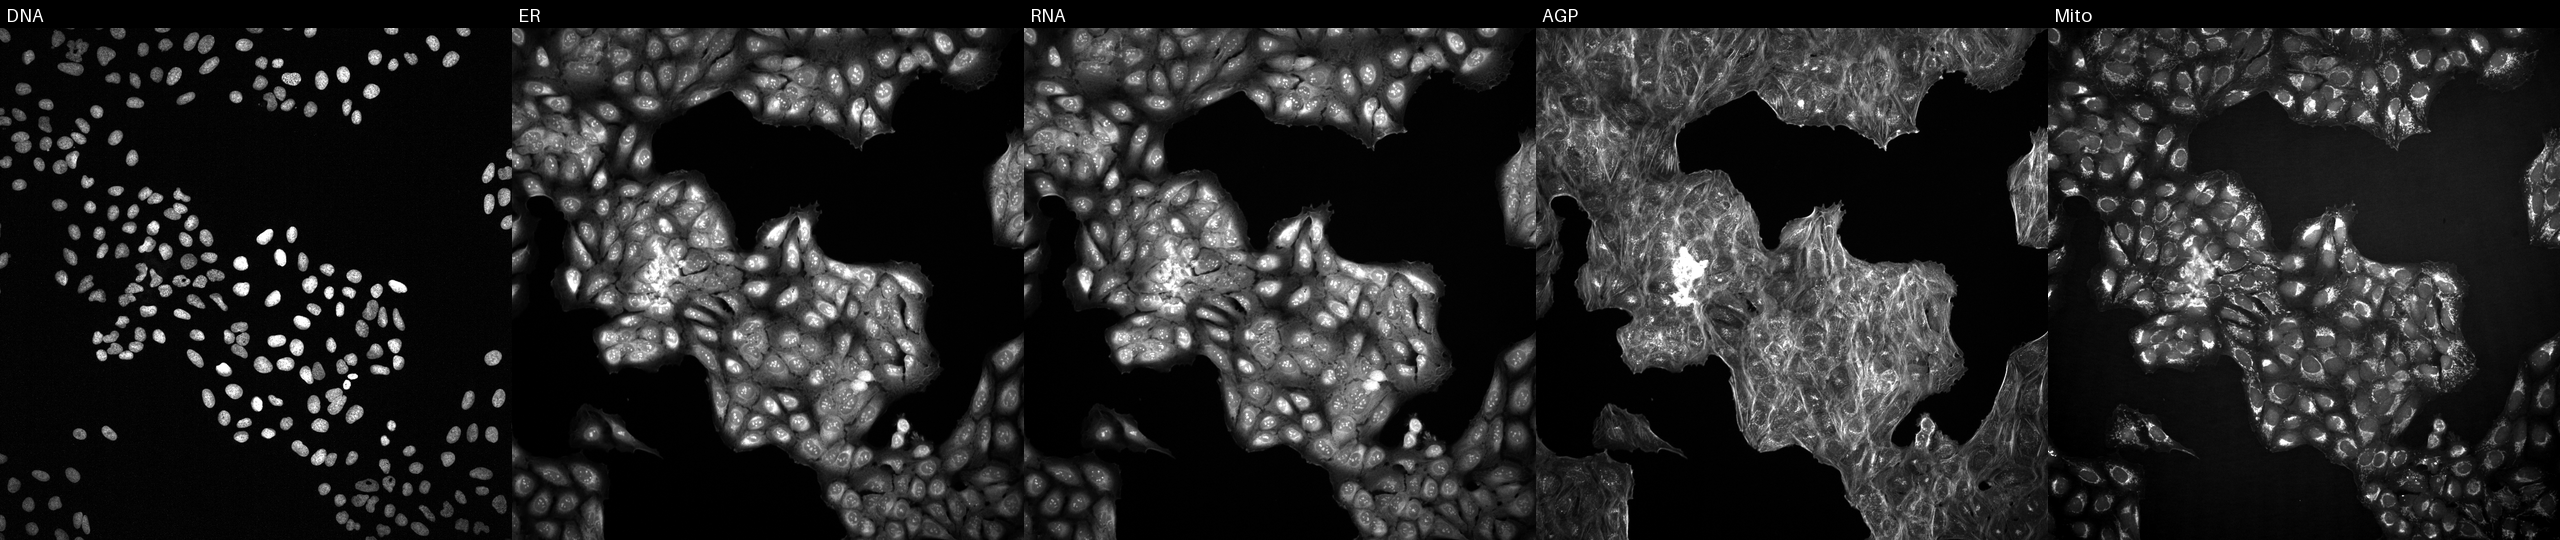
High-content fluorescence microscopy (Cell Painting). Cell line: U2OS. Perturbation: with an unidentified perturbation (not annotated in JUMP metadata). The five panels, left to right, show DNA (nuclei); ER (endoplasmic reticulum); RNA (nucleoli and cytoplasmic RNA); AGP (actin cytoskeleton, Golgi, and plasma membrane); Mito (mitochondria).